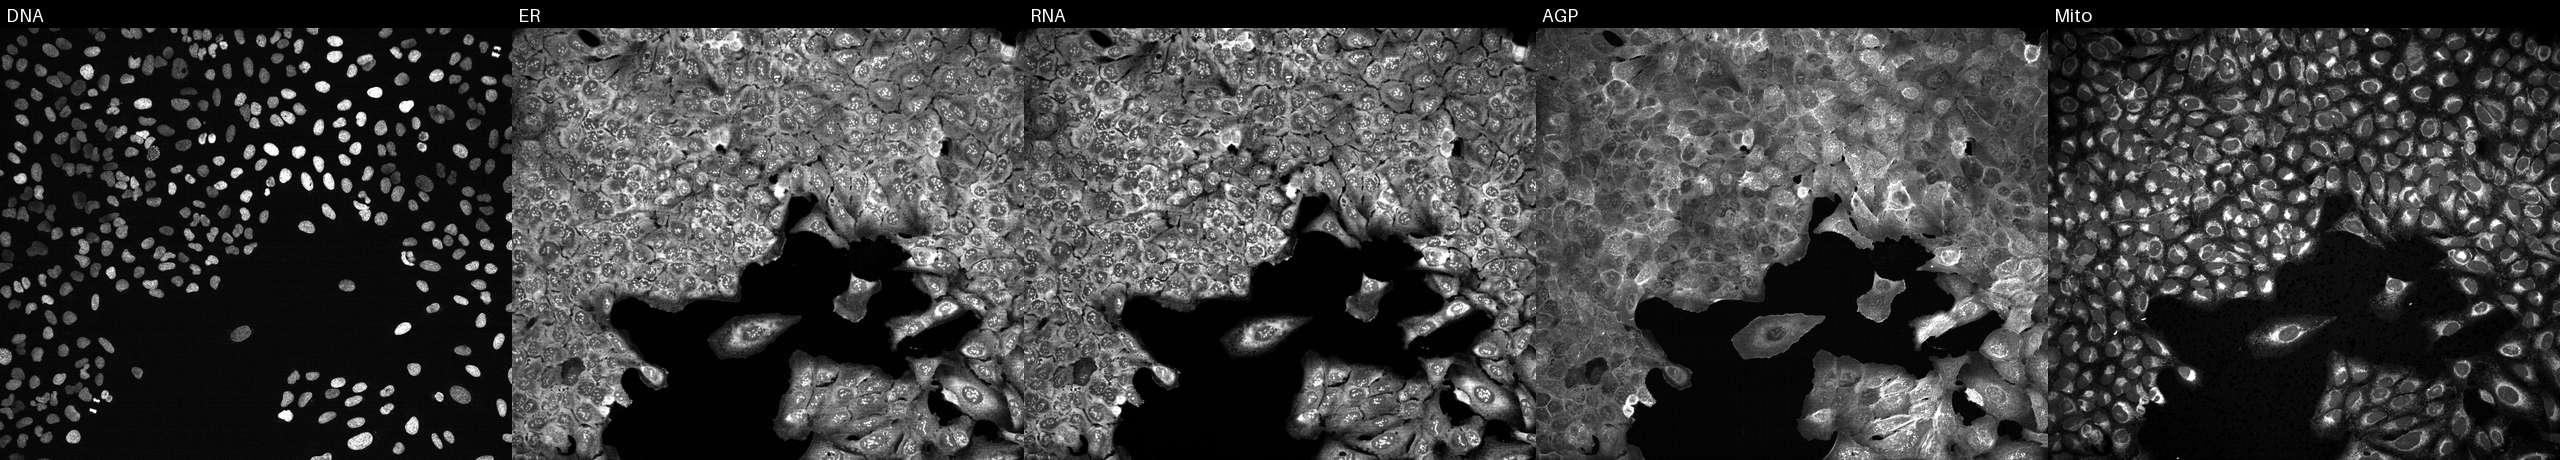
Five-channel Cell Painting image of U2OS cells with NQO2 knocked out by CRISPR. The five panels, left to right, show DNA, ER, RNA, AGP, and Mito.